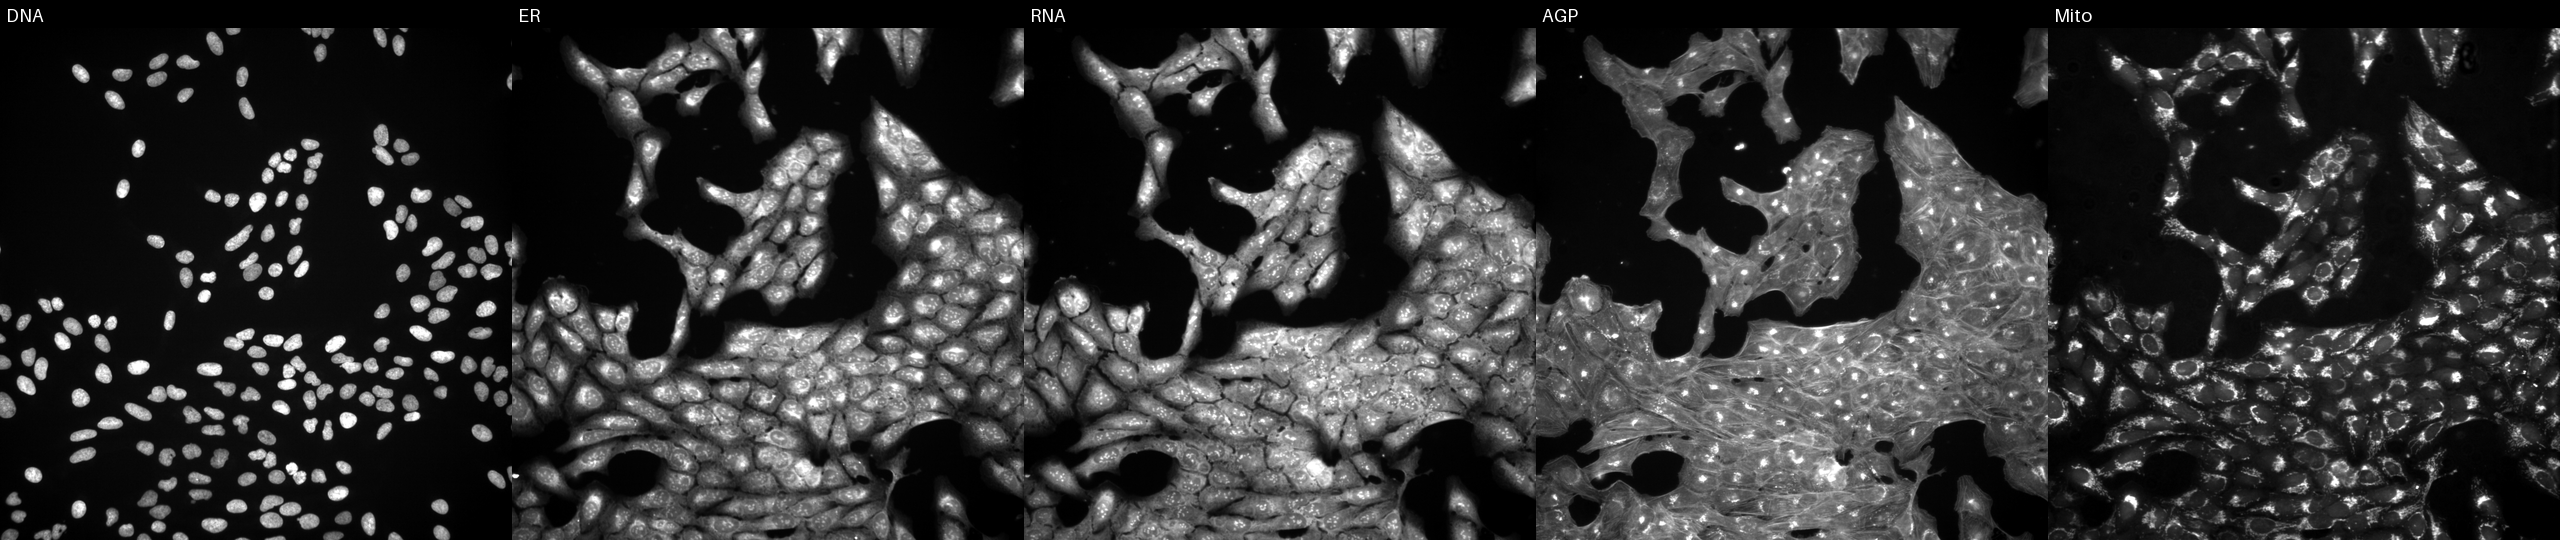
U2OS cells, Cell Painting assay, exposed to a small-molecule compound (InChIKey OJMKAQZLZNNVTG-UHFFFAOYSA-N) (JUMP id JCP2022_064187). The five panels, left to right, show DNA (nuclei); ER (endoplasmic reticulum); RNA (nucleoli and cytoplasmic RNA); AGP (actin cytoskeleton, Golgi, and plasma membrane); Mito (mitochondria). Each panel is percentile-stretched 16-bit fluorescence. Source 3, plate BR5867a3, well F20.